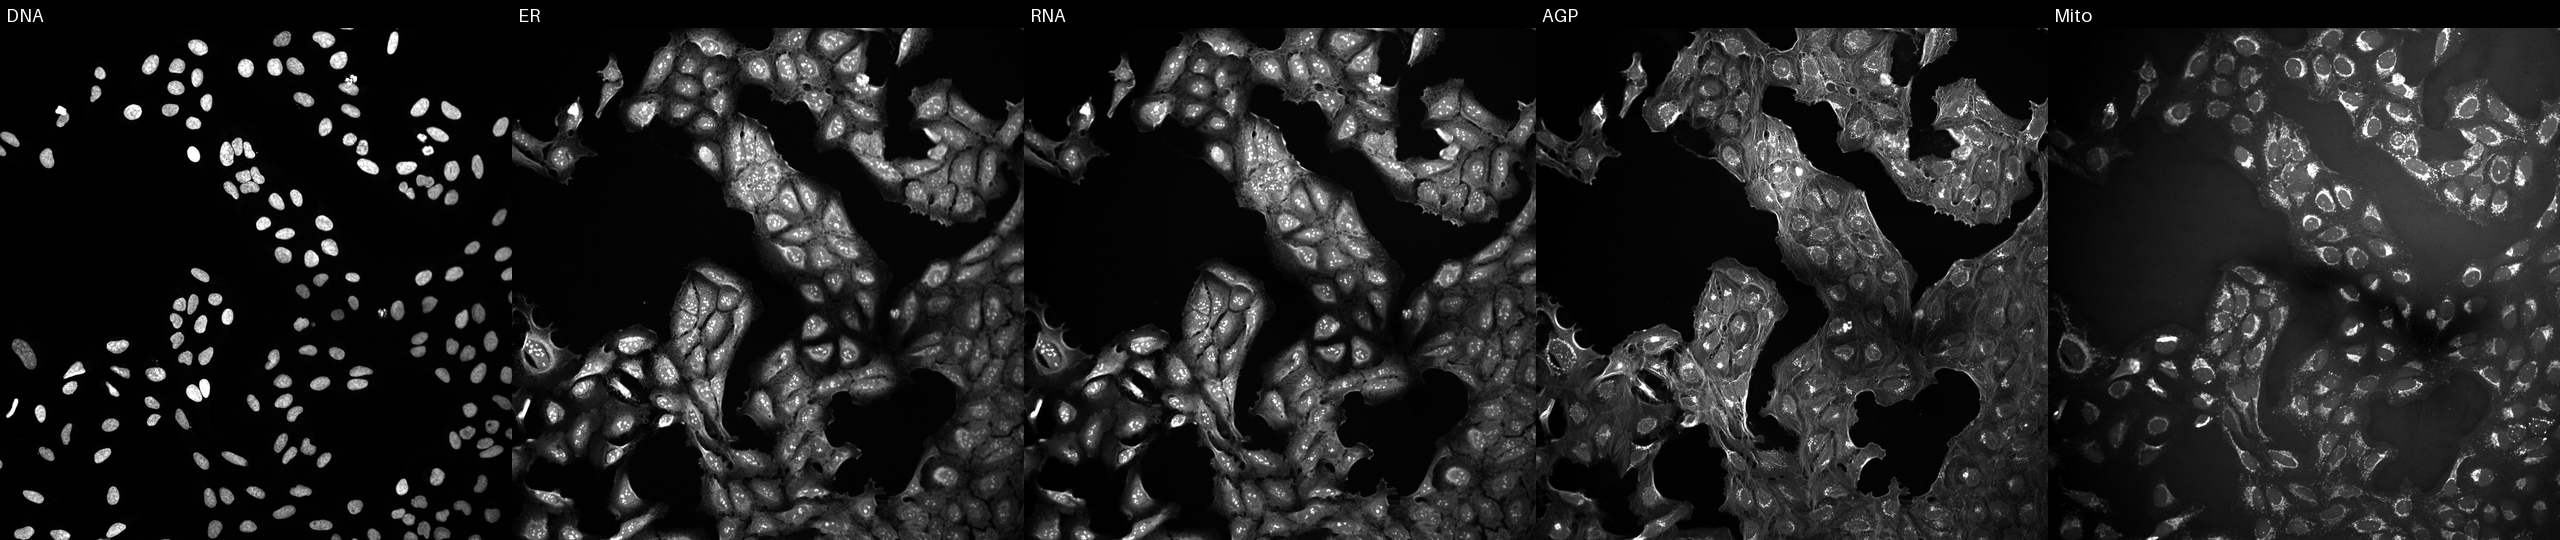
JUMP Cell Painting — COMPOUND plate. U2OS cells in an empty control well (no perturbation). Panels show, left to right, Hoechst 33342, concanavalin A, SYTO 14, phalloidin and WGA, MitoTracker. Source 10, plate Dest210531-152149, well N22.